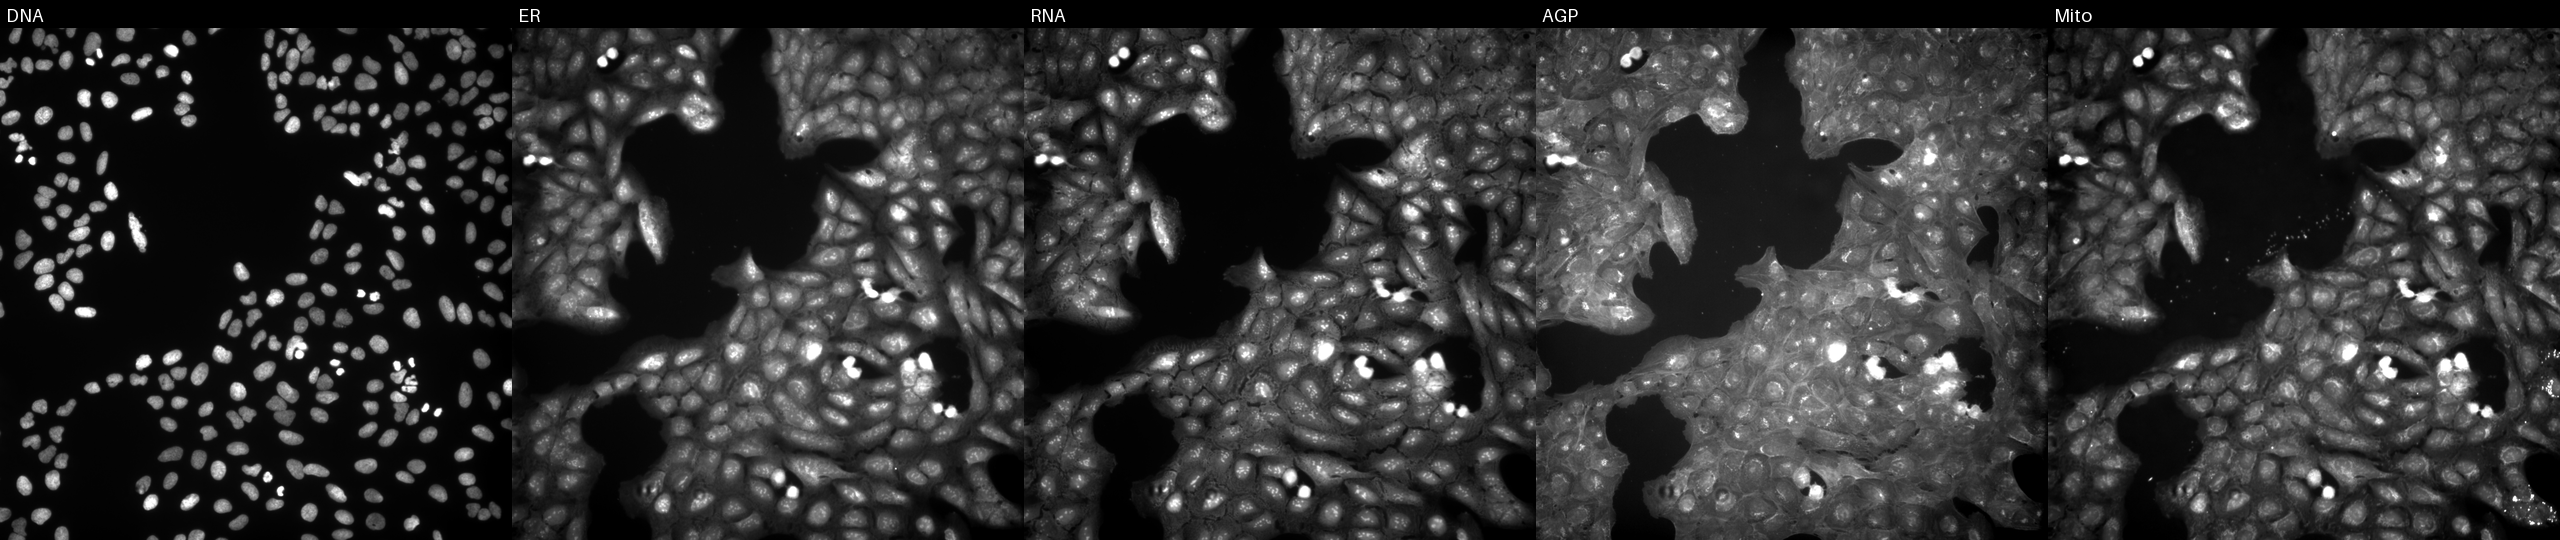
From left to right: DNA (nuclei); ER (endoplasmic reticulum); RNA (nucleoli and cytoplasmic RNA); AGP (actin cytoskeleton, Golgi, and plasma membrane); Mito (mitochondria). U2OS osteosarcoma cells perturbed with a small-molecule compound (InChIKey YTYFAJJZCOHJPQ-UHFFFAOYSA-N). Cell Painting assay, JUMP-CP dataset.